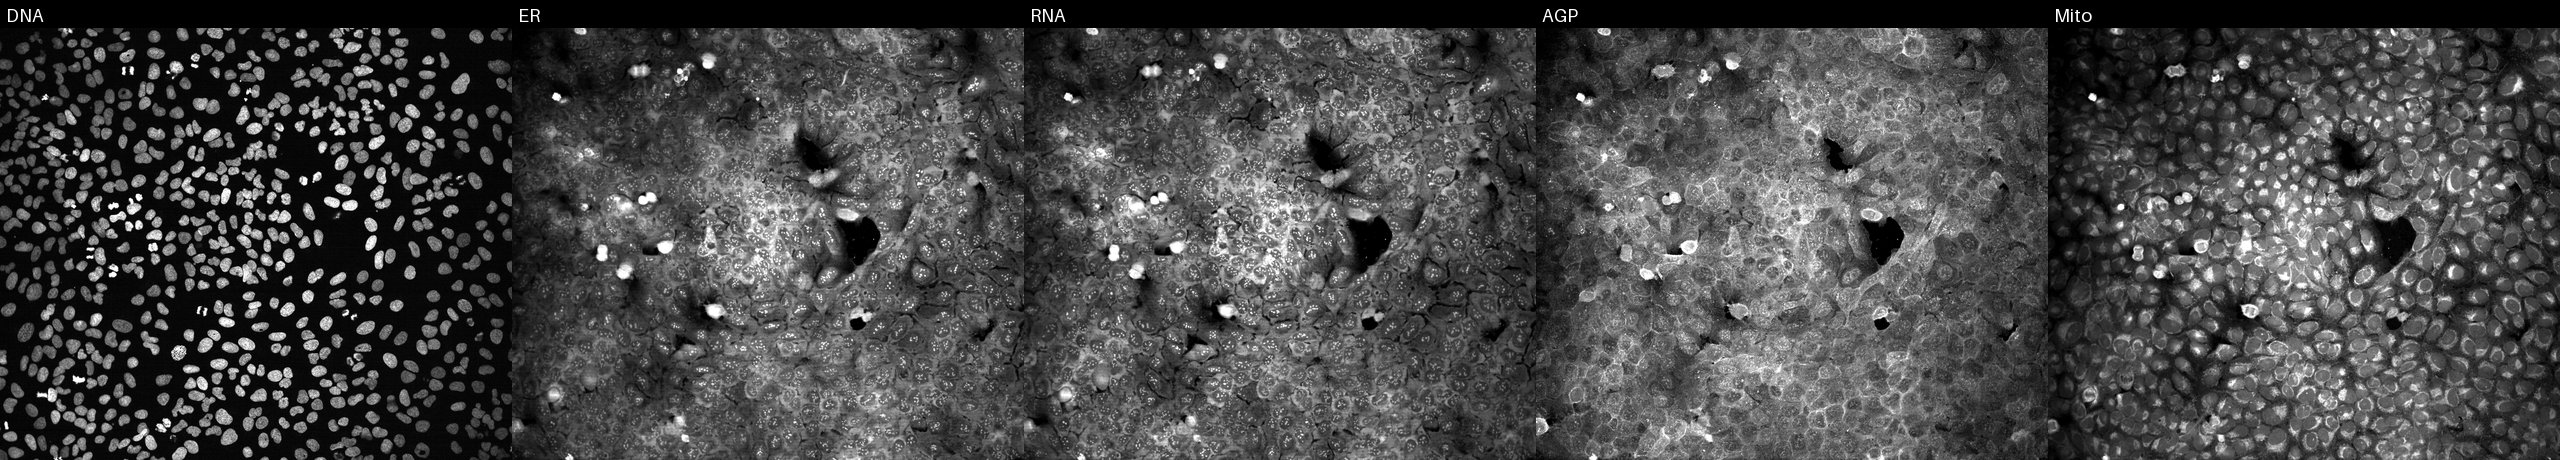
Five-channel Cell Painting image of U2OS cells exposed to DMSO alone as a negative control. Channels (left→right): DNA (nuclei); ER (endoplasmic reticulum); RNA (nucleoli and cytoplasmic RNA); AGP (actin cytoskeleton, Golgi, and plasma membrane); Mito (mitochondria).